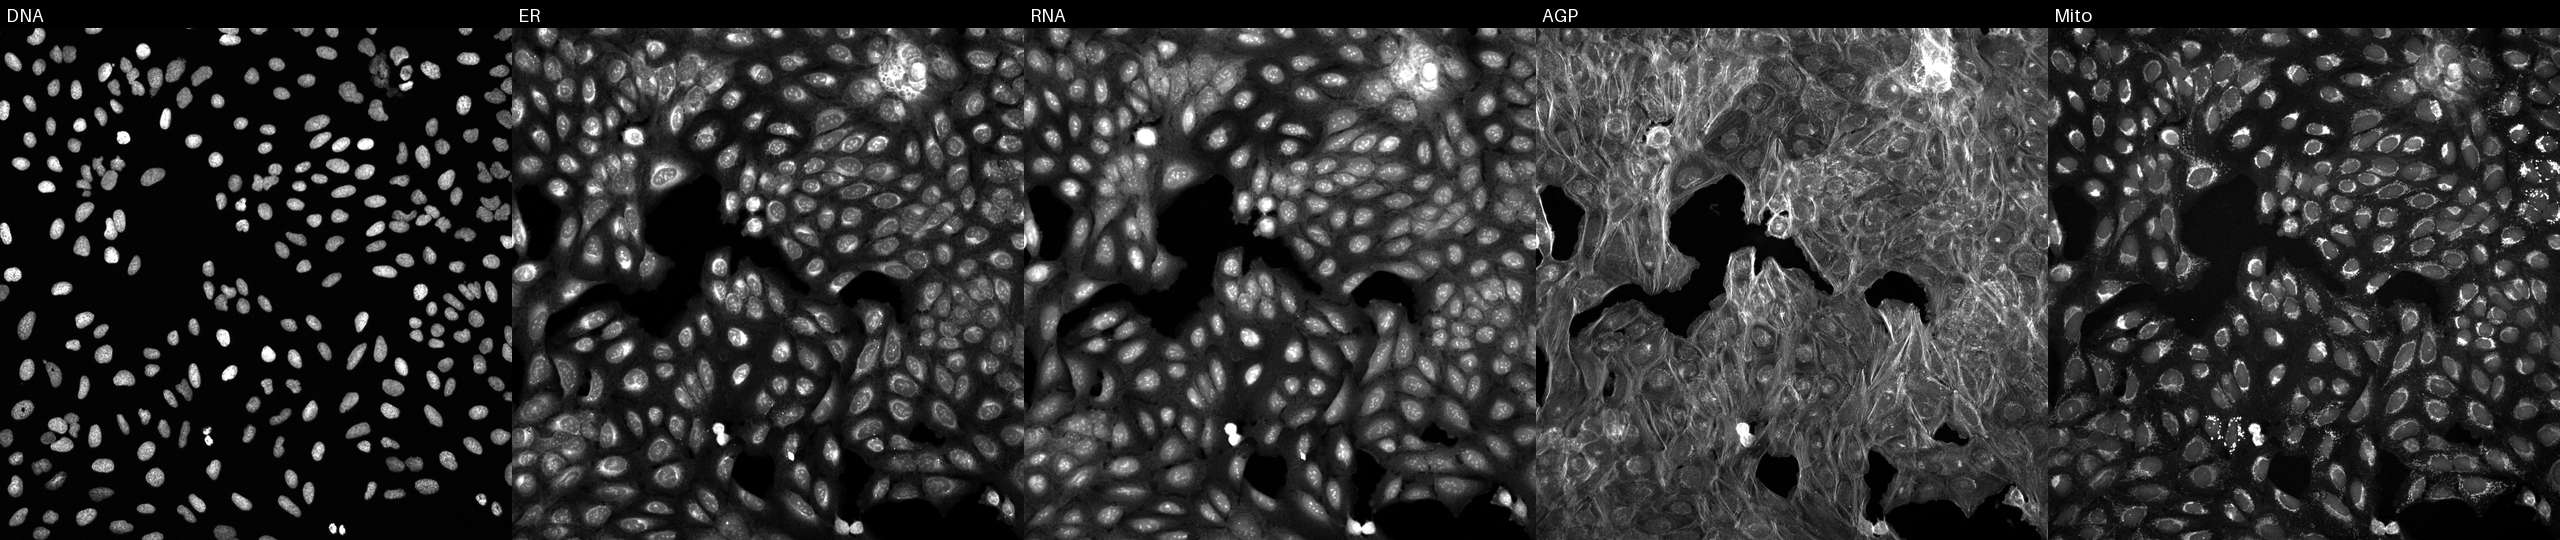
JUMP Cell Painting — COMPOUND plate. U2OS cells perturbed with a small-molecule compound (InChIKey RUMUDMIXXPWGMR-UHFFFAOYSA-N) (JUMP id JCP2022_080822). Channels (left→right): Hoechst 33342, concanavalin A, SYTO 14, phalloidin and WGA, MitoTracker.